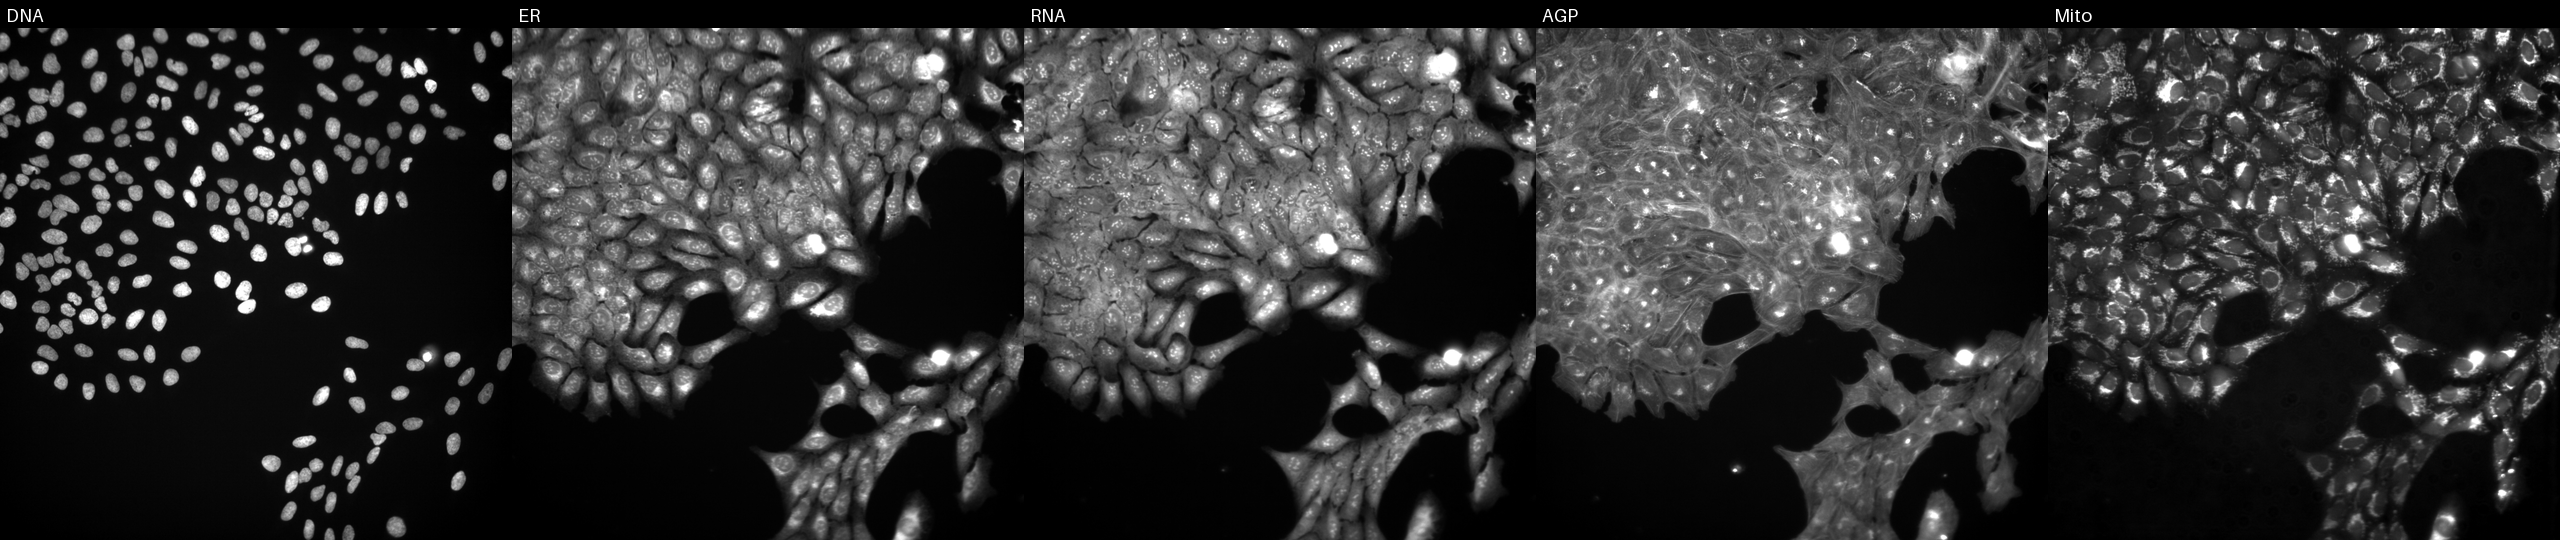
JUMP Cell Painting — COMPOUND plate. U2OS cells treated with a small-molecule compound [SMILES: COc1ccc(Nc2cc(O)n(Cc3ccccc3)c2O)cc1]. The five panels, left to right, show DNA (nuclei); ER (endoplasmic reticulum); RNA (nucleoli and cytoplasmic RNA); AGP (actin cytoskeleton, Golgi, and plasma membrane); Mito (mitochondria). Source 3, plate BR5867b3, well A19.